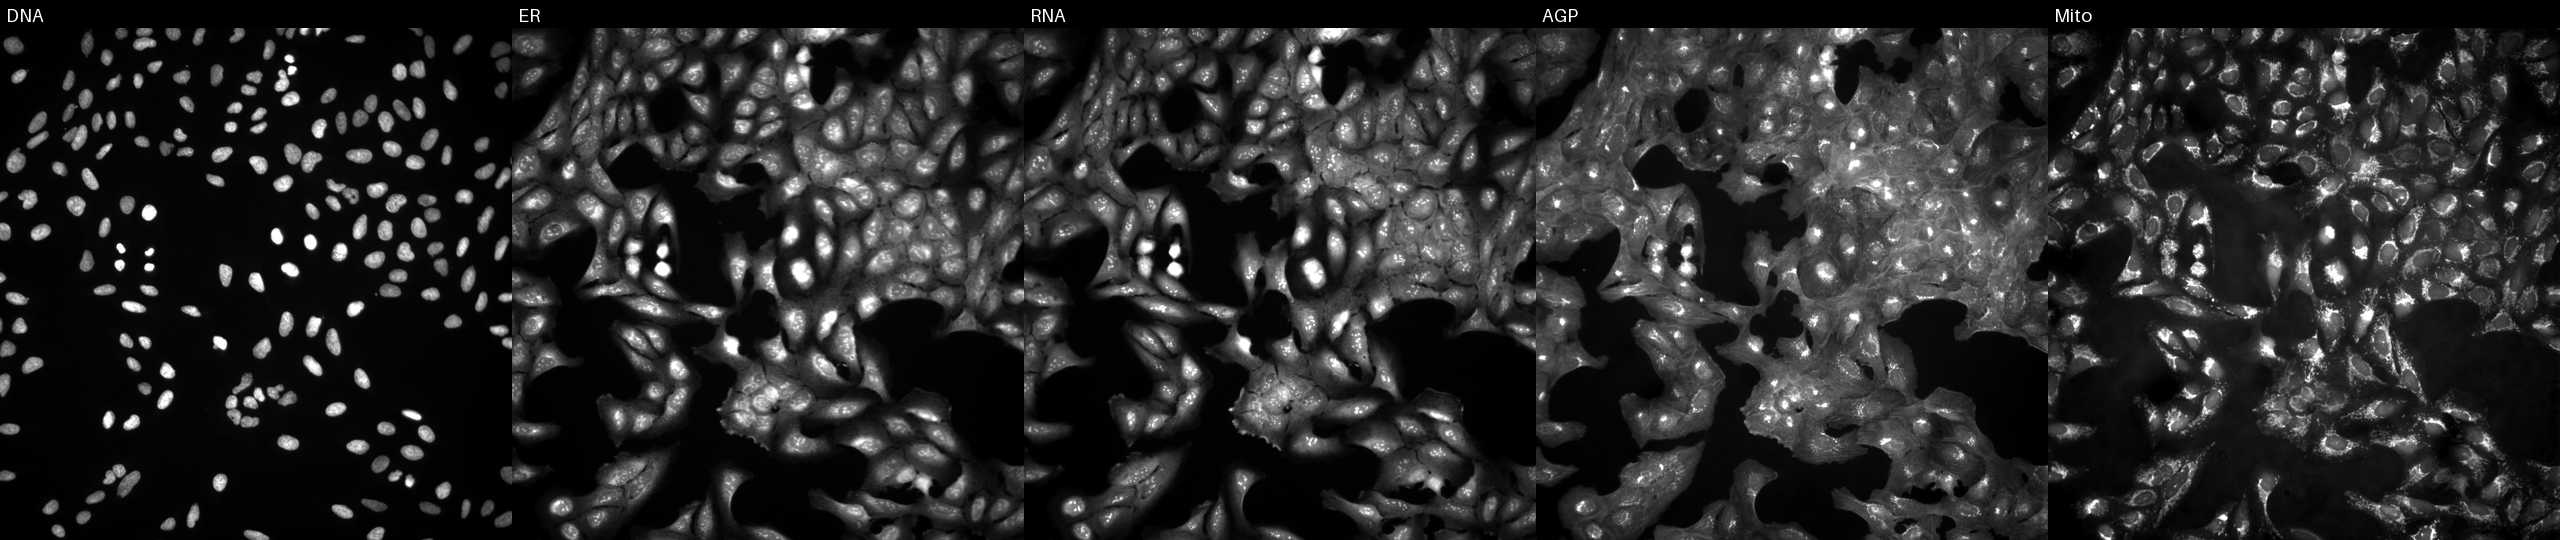
High-content fluorescence microscopy (Cell Painting). Cell line: U2OS. Perturbation: untreated (empty-well control) (JUMP id JCP2022_999999). Panels show, left to right, DNA (nuclei); ER (endoplasmic reticulum); RNA (nucleoli and cytoplasmic RNA); AGP (actin cytoskeleton, Golgi, and plasma membrane); Mito (mitochondria). Source 4, plate BR00123946, well H18.